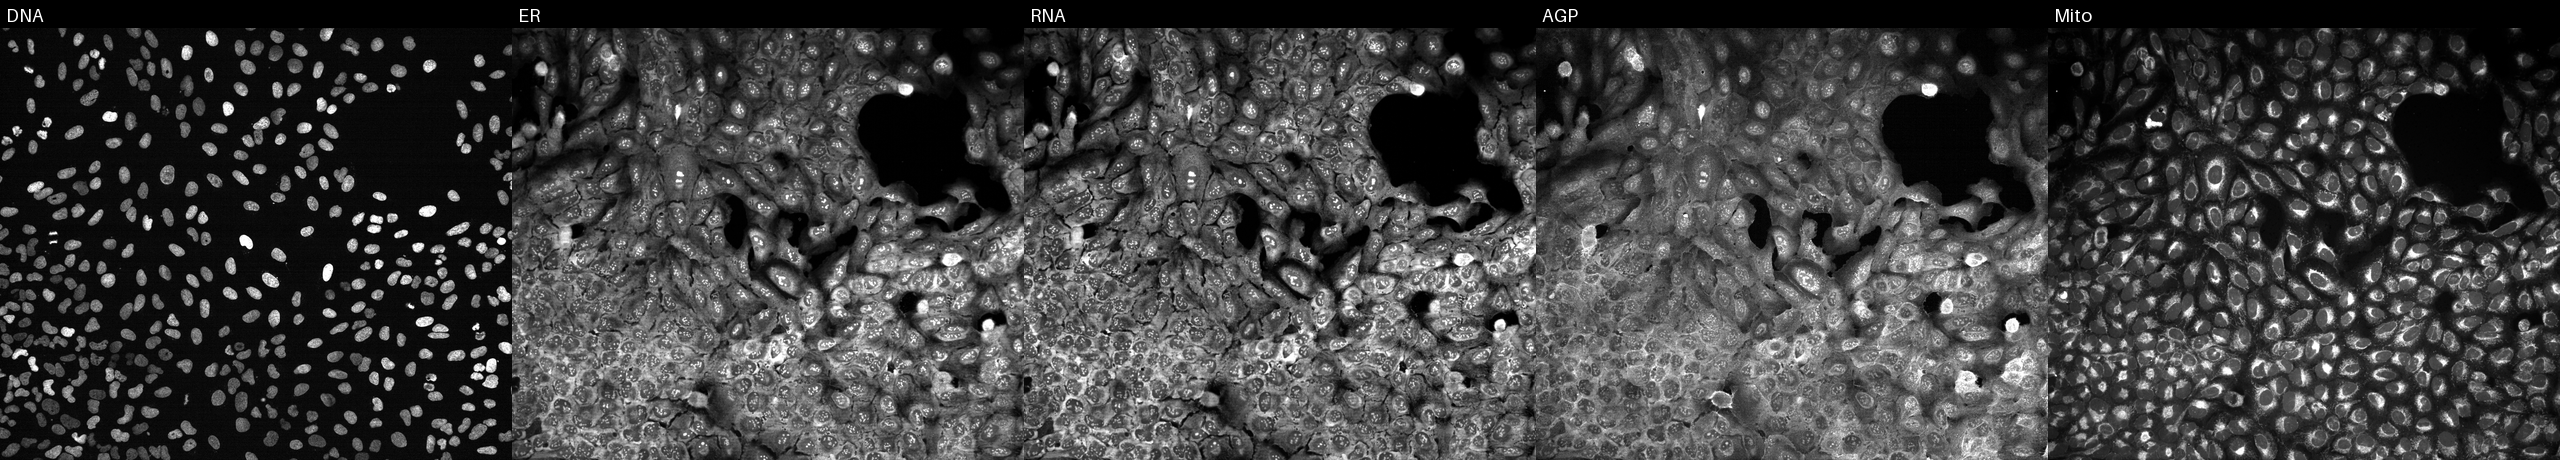
Five-channel Cell Painting image of U2OS cells with TPMT knocked out by CRISPR (JUMP id JCP2022_807220). Channels (left→right): DNA (nuclei); ER (endoplasmic reticulum); RNA (nucleoli and cytoplasmic RNA); AGP (actin cytoskeleton, Golgi, and plasma membrane); Mito (mitochondria).